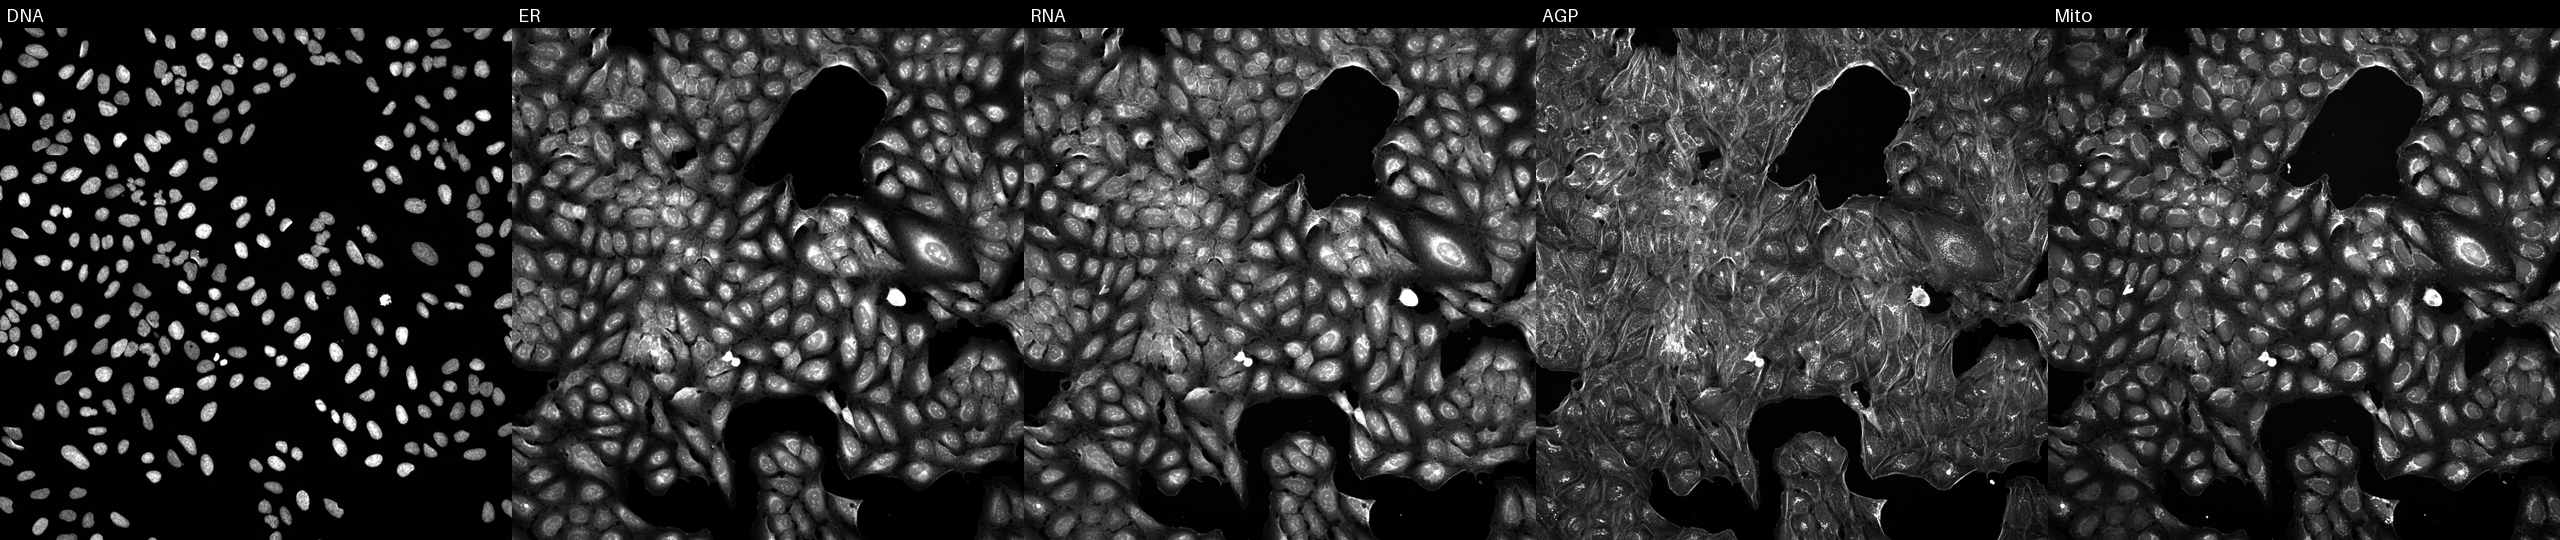
U2OS cells, Cell Painting assay, treated with a small-molecule compound (InChIKey WOTVWKCNUBAUNC-UHFFFAOYSA-N) [SMILES: Cc1cc(C)cc(N2C(=O)N(Cc3cccc(F)c3)c3ccccc3S2(=O)=O)c1]. From left to right: DNA (nuclei); ER (endoplasmic reticulum); RNA (nucleoli and cytoplasmic RNA); AGP (actin cytoskeleton, Golgi, and plasma membrane); Mito (mitochondria). Each panel is percentile-stretched 16-bit fluorescence.